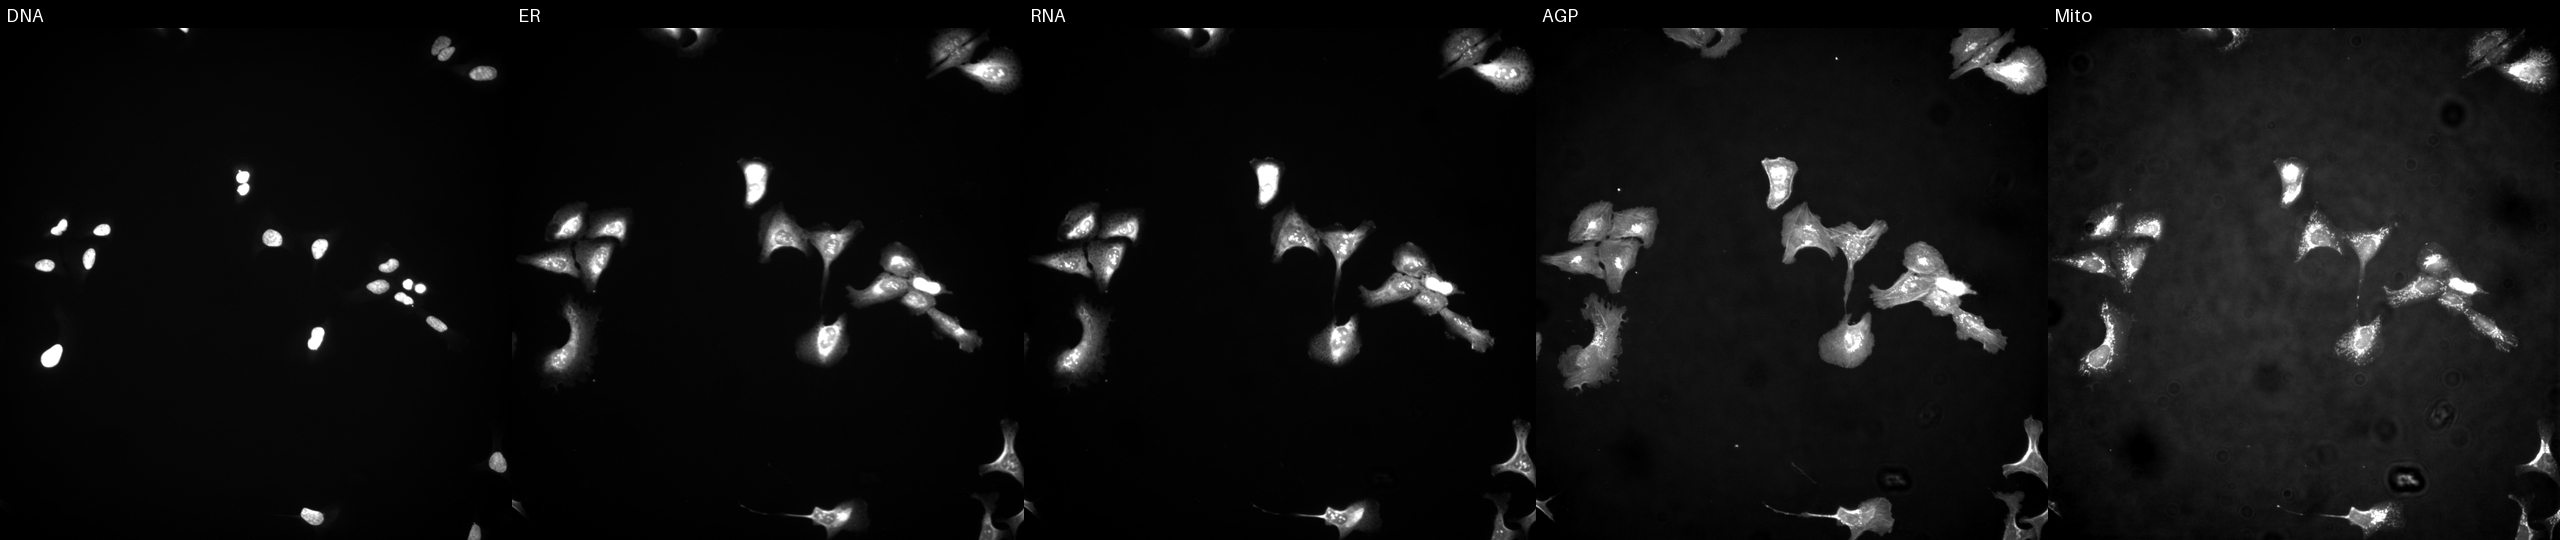
This image strip shows the five Cell Painting channels for a single field of U2OS cells transduced with an ORF construct for SLIRP. Panels show, left to right, DNA, ER, RNA, AGP, and Mito.